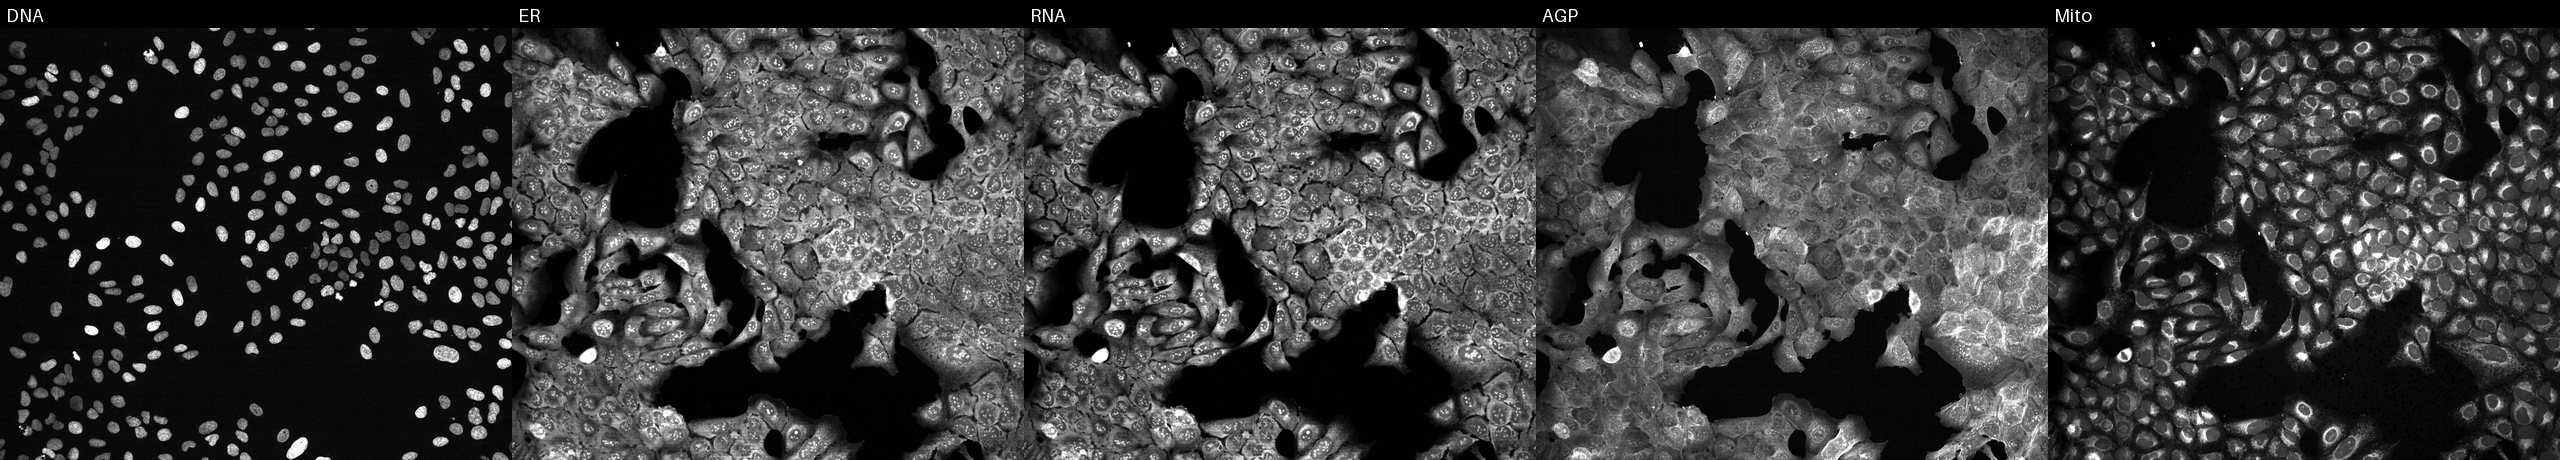
This image strip shows the five Cell Painting channels for a single field of U2OS cells with SLC44A1 knocked out by CRISPR (JUMP id JCP2022_806540). Channels (left→right): DNA (nuclei); ER (endoplasmic reticulum); RNA (nucleoli and cytoplasmic RNA); AGP (actin cytoskeleton, Golgi, and plasma membrane); Mito (mitochondria). Source 13, plate CP-CC9-R2-01, well F18.